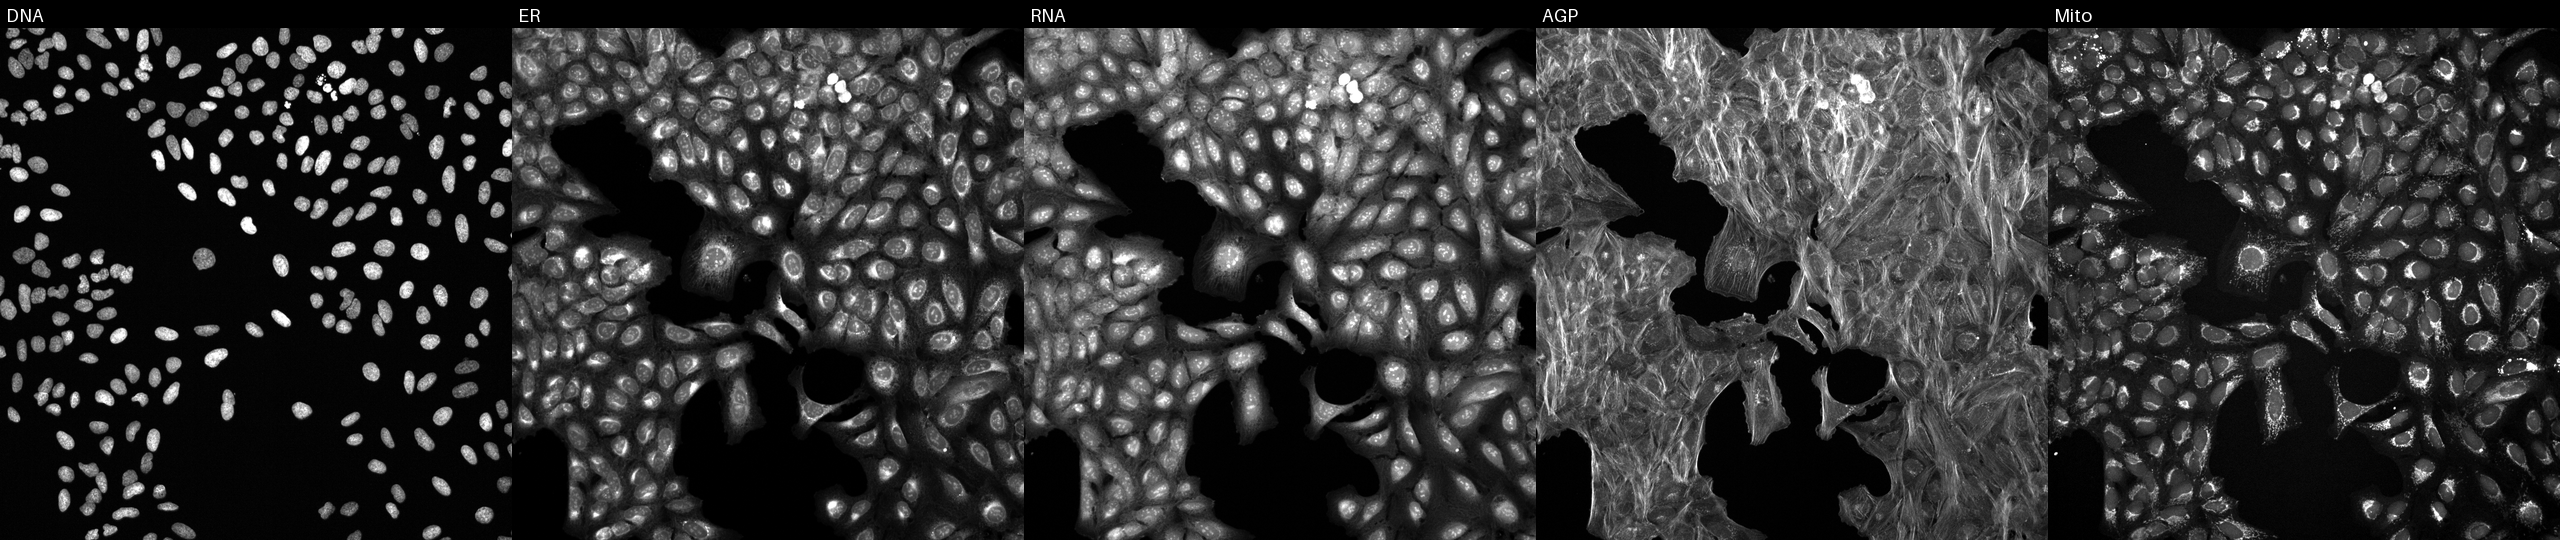
Five-channel Cell Painting image of U2OS cells exposed to a small-molecule compound (JUMP id JCP2022_061841). Panels show, left to right, Hoechst 33342, concanavalin A, SYTO 14, phalloidin and WGA, MitoTracker. Source 6, plate 110000293083, well I08.